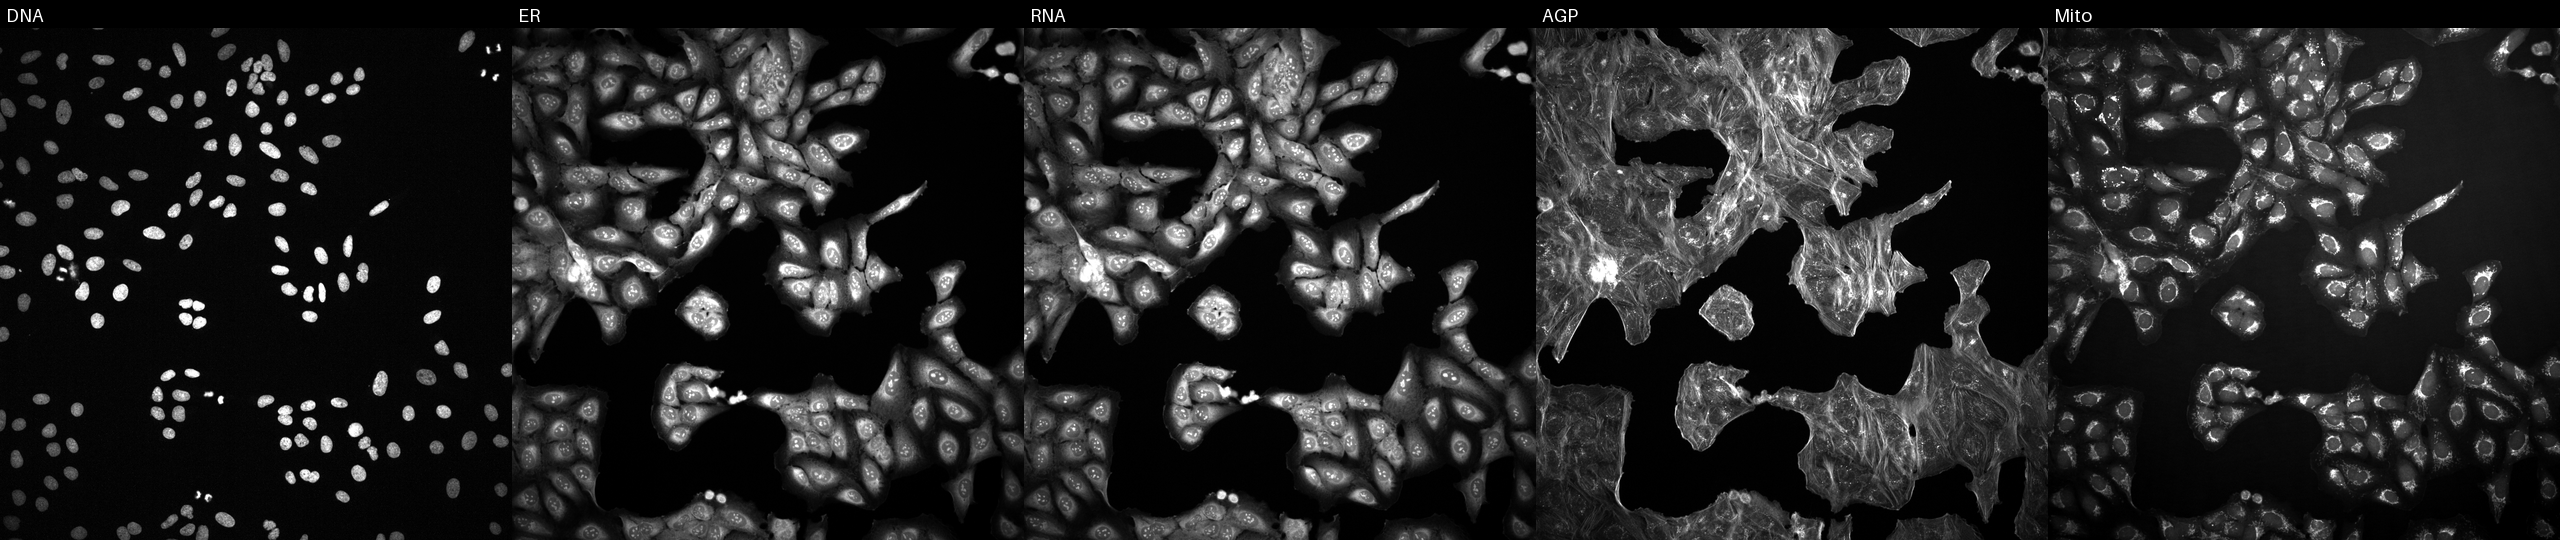
High-content fluorescence microscopy (Cell Painting). Cell line: U2OS. Perturbation: perturbed with a small-molecule compound [SMILES: Cc1cccc(Oc2nc3c(C)cccn3c(=O)c2C=C(C#N)c2nc3ccccc3s2)c1] (JUMP id JCP2022_093678). The five panels, left to right, show DNA, ER, RNA, AGP, and Mito.